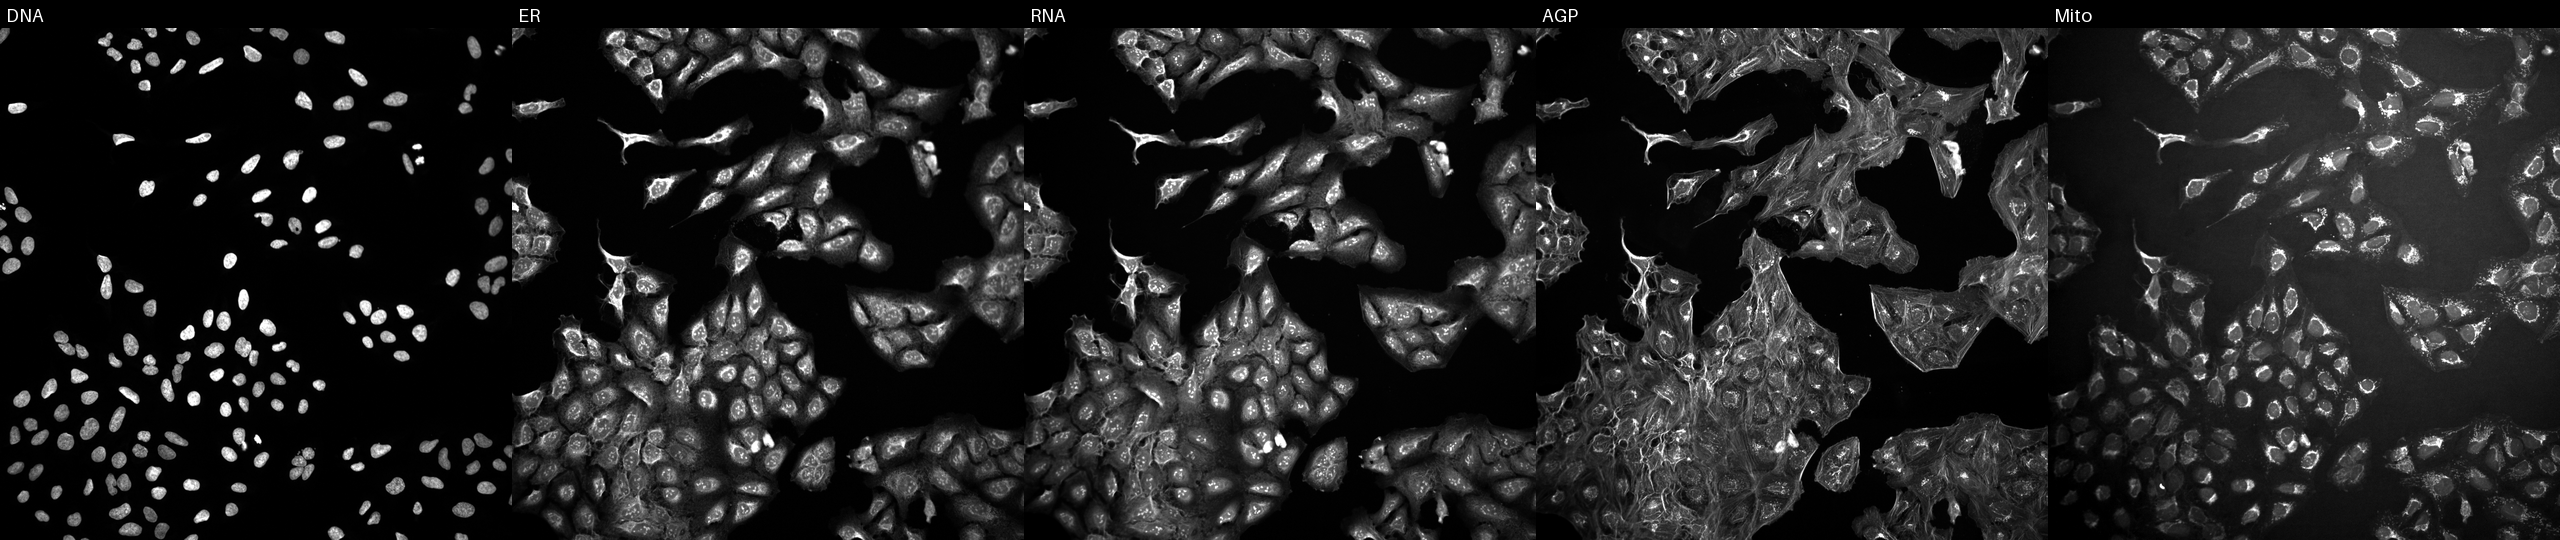
From left to right: Hoechst 33342, concanavalin A, SYTO 14, phalloidin and WGA, MitoTracker. U2OS osteosarcoma cells untreated (empty-well control). Cell Painting assay, JUMP-CP dataset. Source 10, plate Dest210531-152324, well C19.